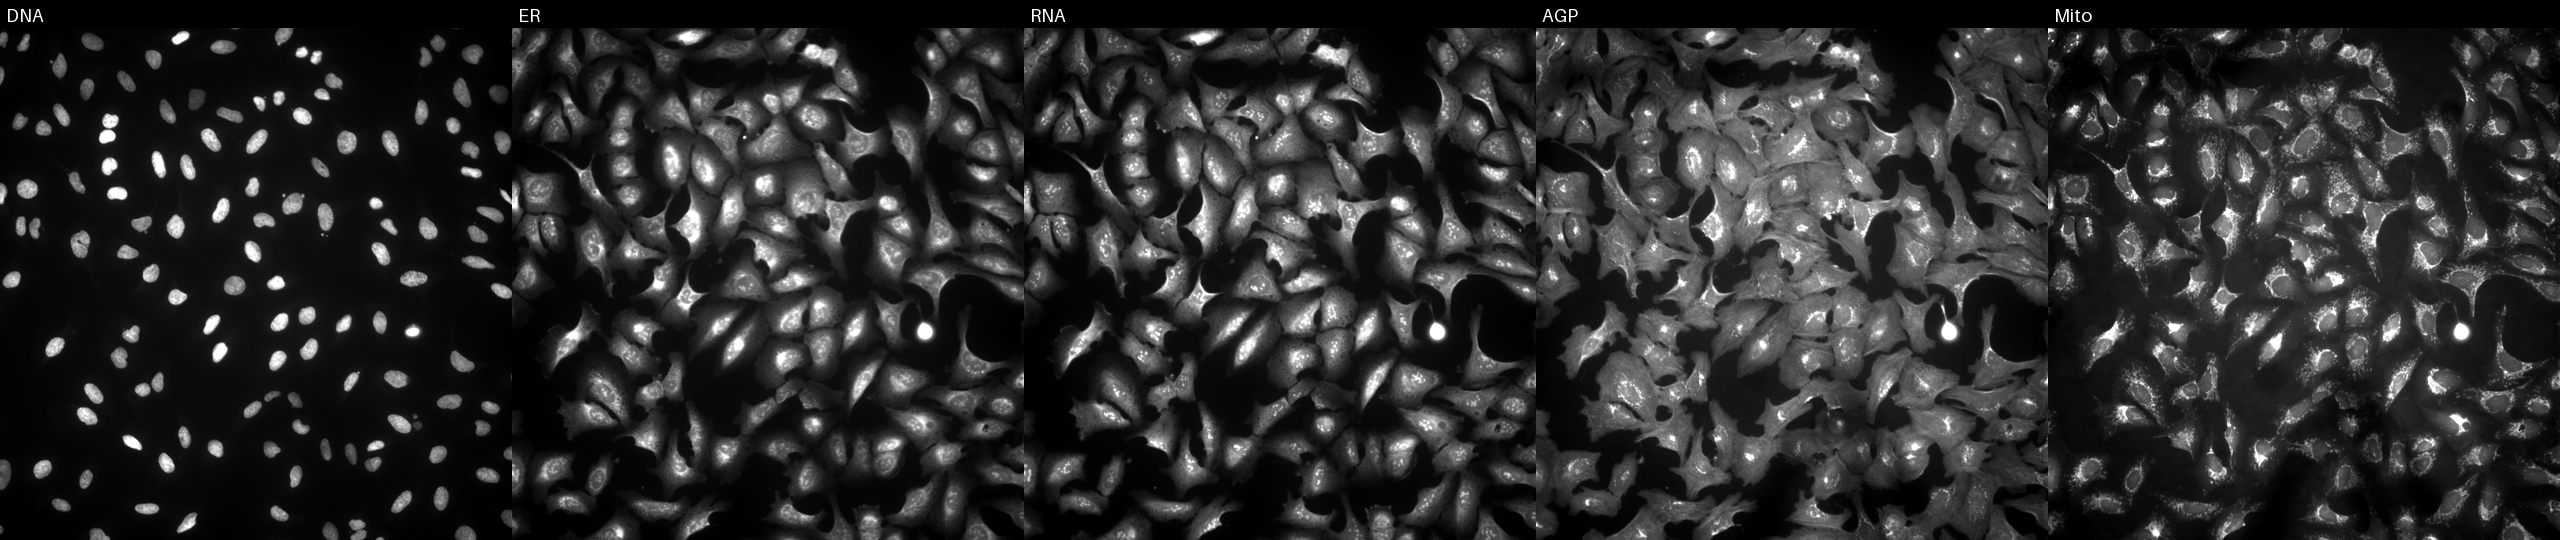
Panels show, left to right, Hoechst 33342, concanavalin A, SYTO 14, phalloidin and WGA, MitoTracker. U2OS osteosarcoma cells transduced with an ORF construct for STAMBPL1. Cell Painting assay, JUMP-CP dataset.